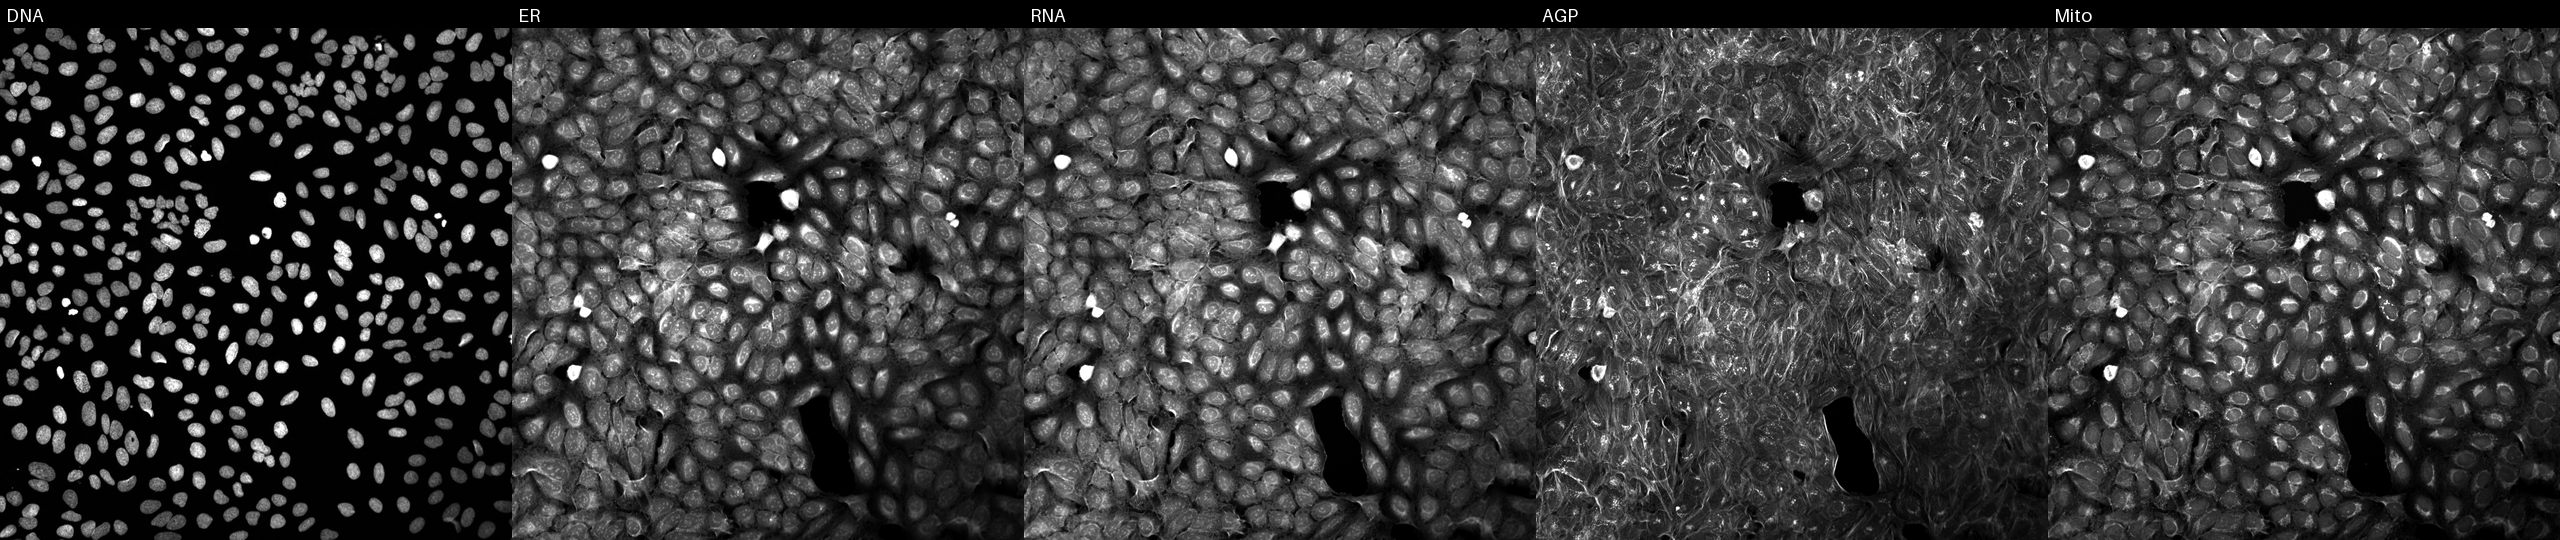
Five-channel Cell Painting image of U2OS cells exposed to a small-molecule compound [SMILES: CC(C)c1nsc(N2CCCC(C(=O)N3CCN(C)CC3)C2)n1]. Panels show, left to right, DNA (nuclei); ER (endoplasmic reticulum); RNA (nucleoli and cytoplasmic RNA); AGP (actin cytoskeleton, Golgi, and plasma membrane); Mito (mitochondria).